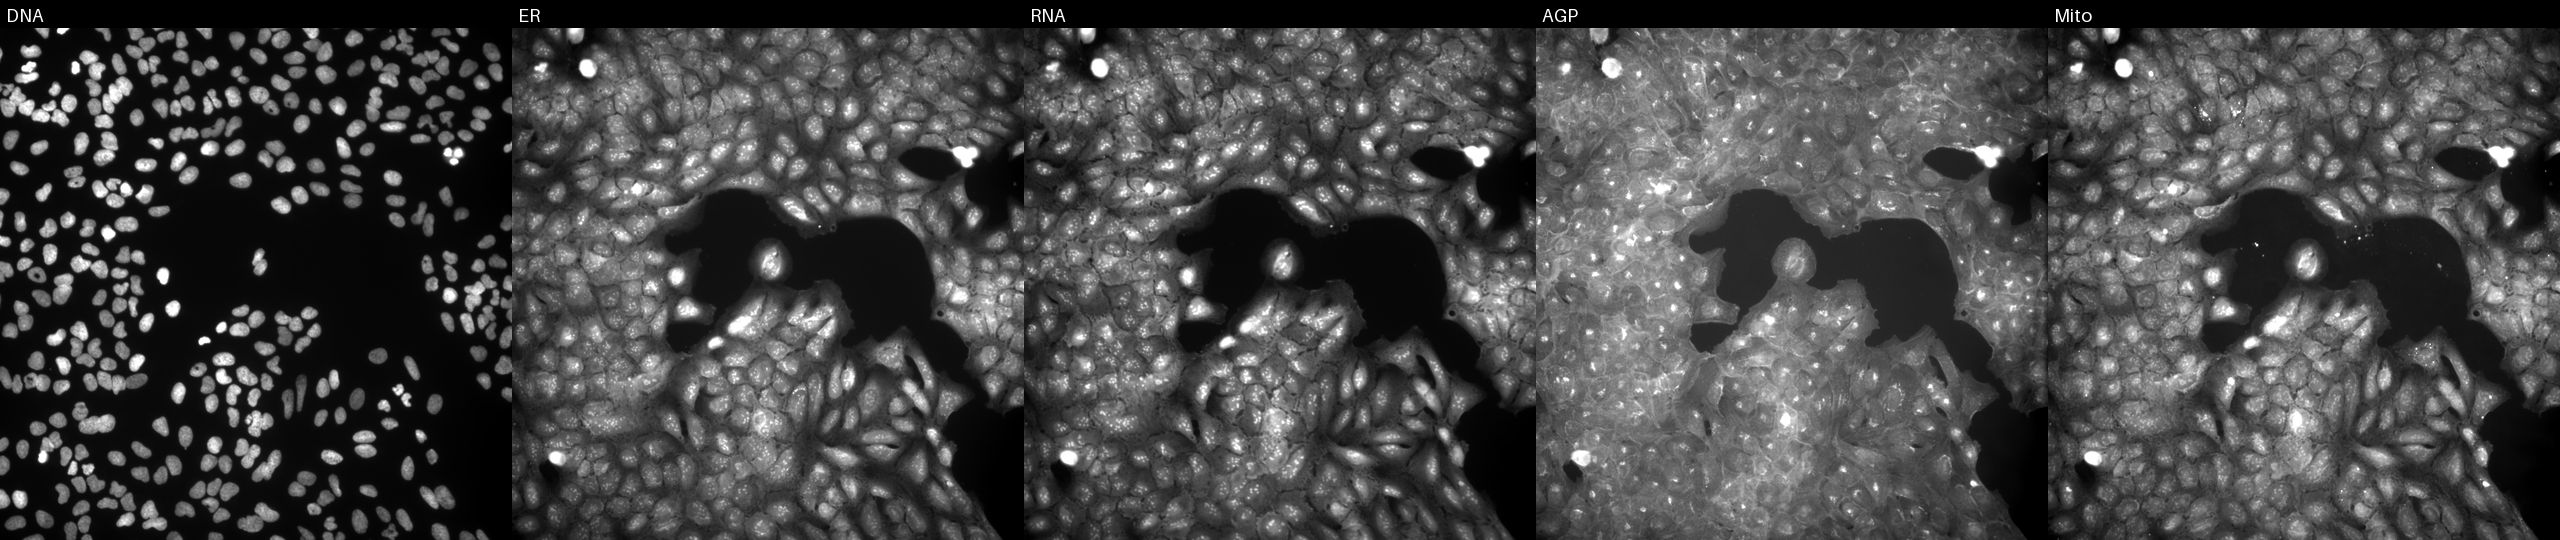
This image strip shows the five Cell Painting channels for a single field of U2OS cells treated with a small-molecule compound (InChIKey MKPFINNOONHUFQ-UHFFFAOYSA-N) (JUMP id JCP2022_054753). The five panels, left to right, show DNA (nuclei); ER (endoplasmic reticulum); RNA (nucleoli and cytoplasmic RNA); AGP (actin cytoskeleton, Golgi, and plasma membrane); Mito (mitochondria). Source 9, plate GR00003381, well L30.